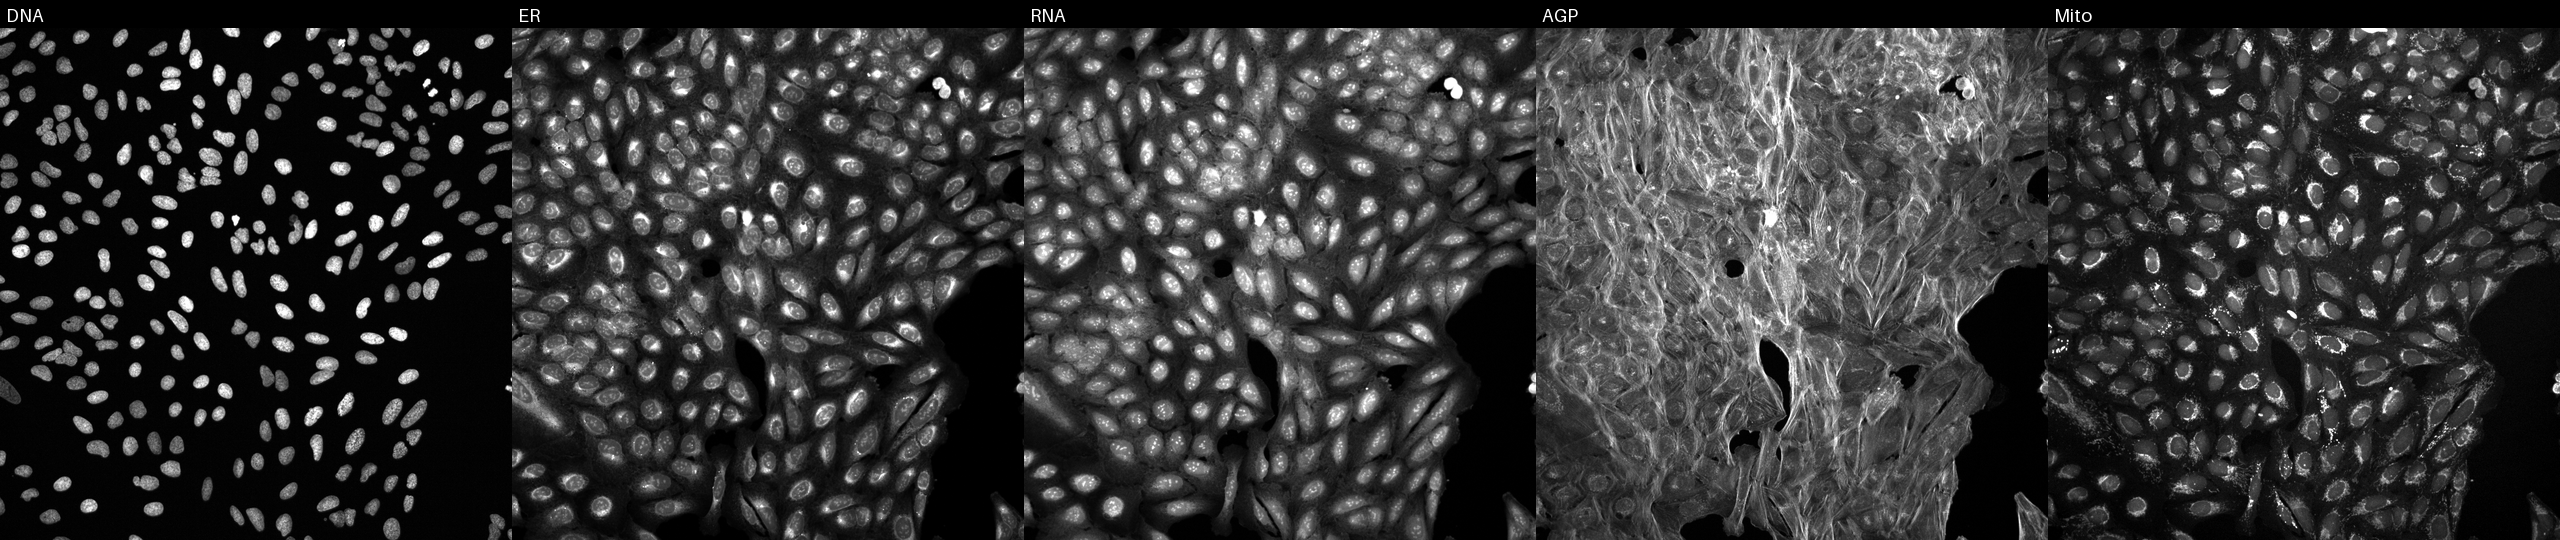
U2OS cells, Cell Painting assay, exposed to DMSO alone as a negative control (JUMP id JCP2022_033924). Panels show, left to right, Hoechst 33342, concanavalin A, SYTO 14, phalloidin and WGA, MitoTracker. Each panel is percentile-stretched 16-bit fluorescence. Source 6, plate 110000293081, well I20.